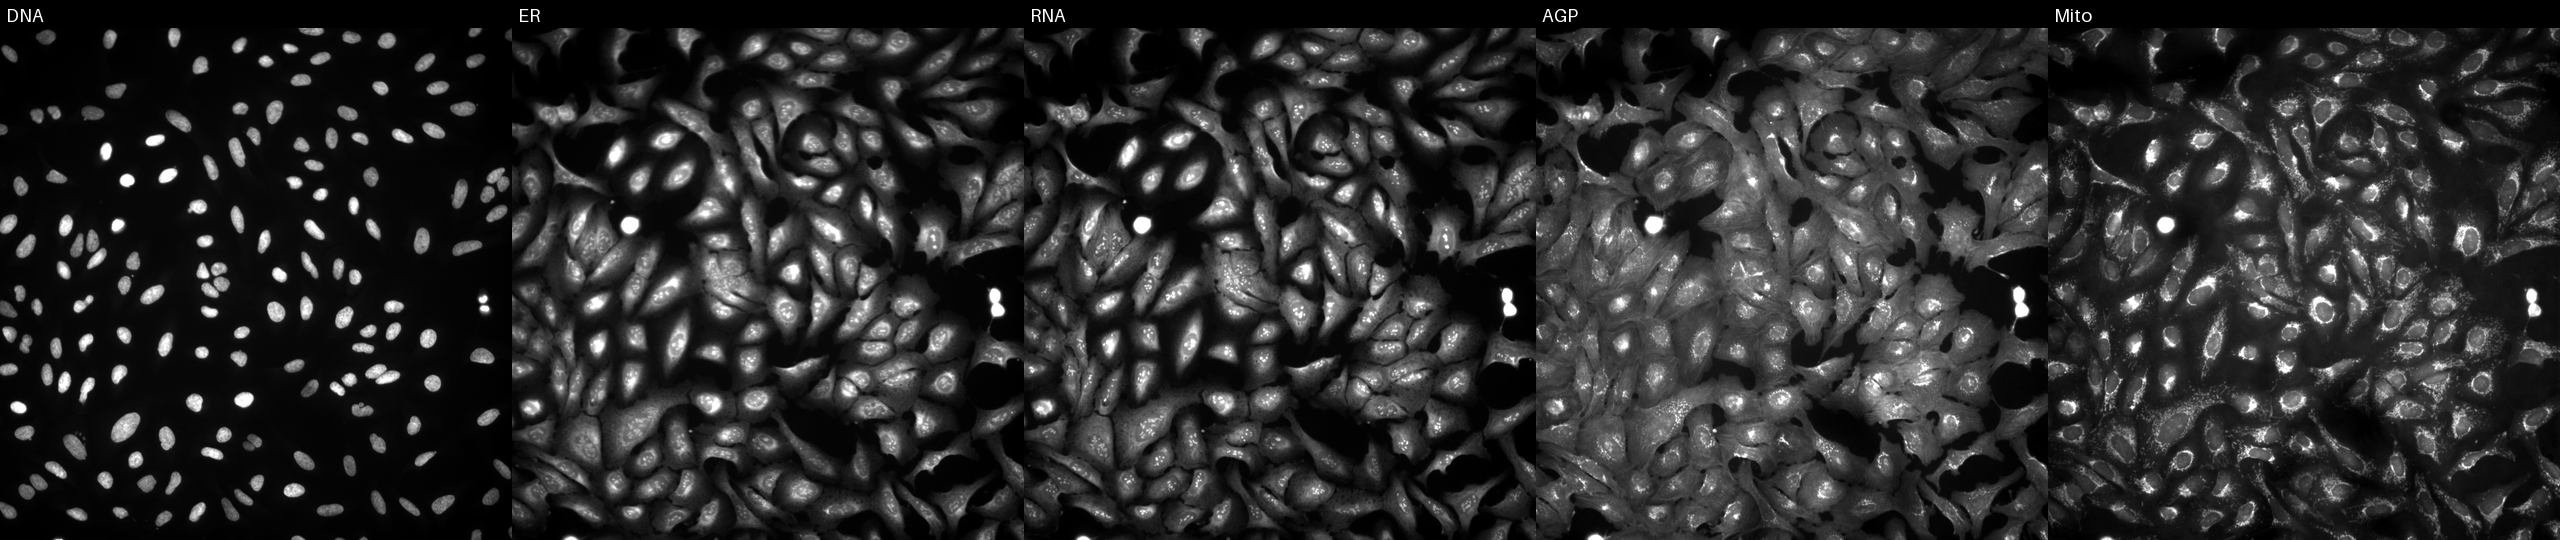
JUMP Cell Painting — ORF plate. U2OS cells overexpressing TSR1 via ORF transduction. From left to right: DNA, ER, RNA, AGP, and Mito. Source 4, plate BR00121543, well B05.